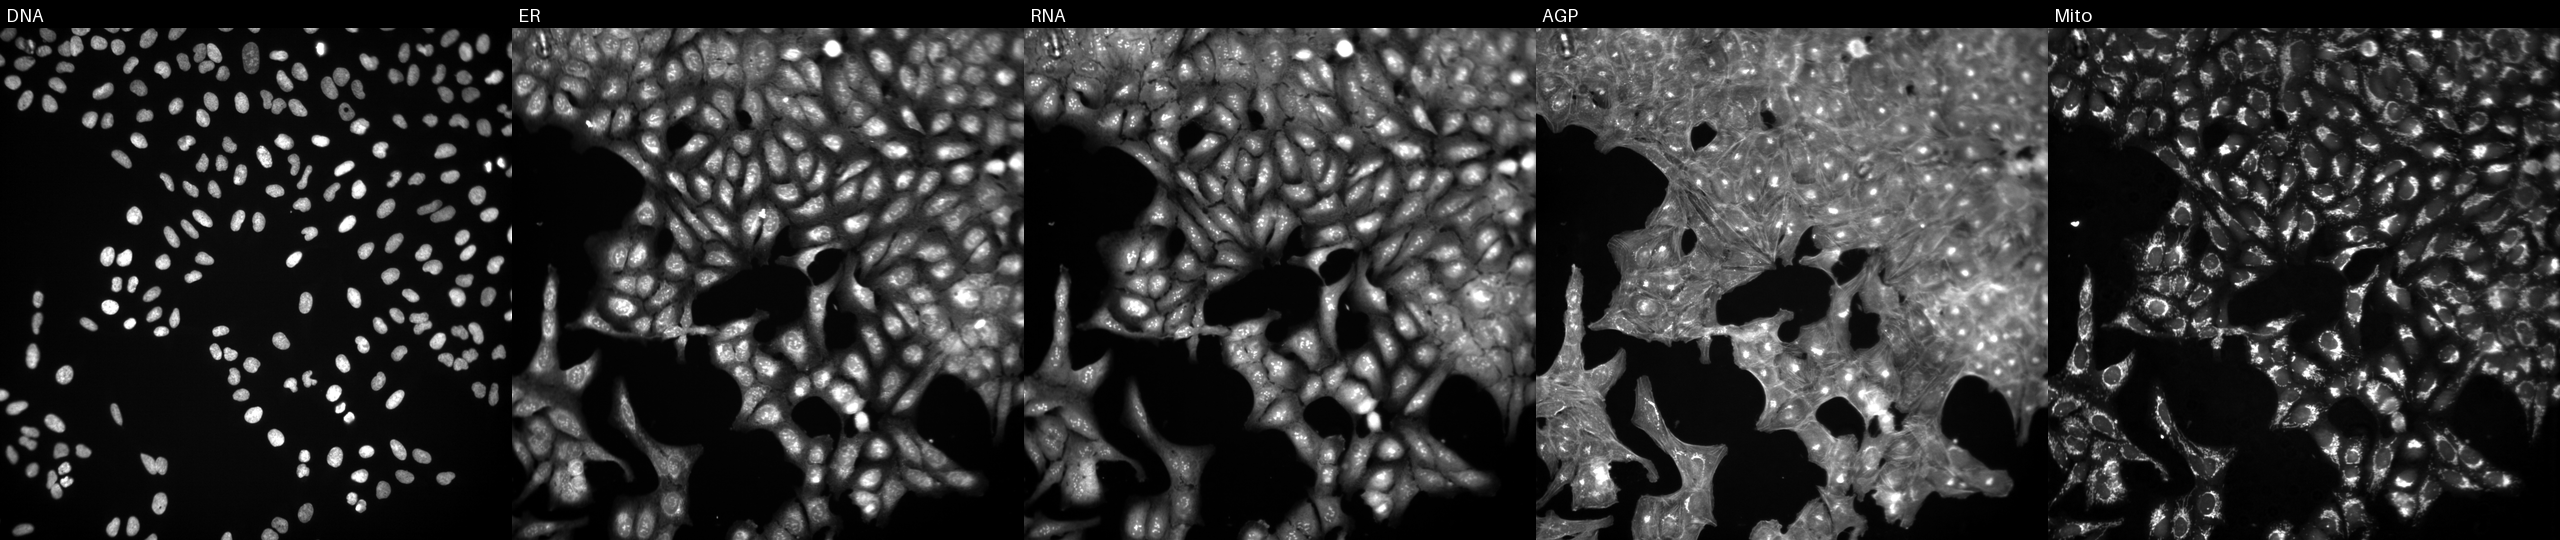
Panels show, left to right, DNA, ER, RNA, AGP, and Mito. U2OS osteosarcoma cells exposed to a small-molecule compound (InChIKey XQYASZNUFDVMFH-UHFFFAOYSA-N). Cell Painting assay, JUMP-CP dataset.